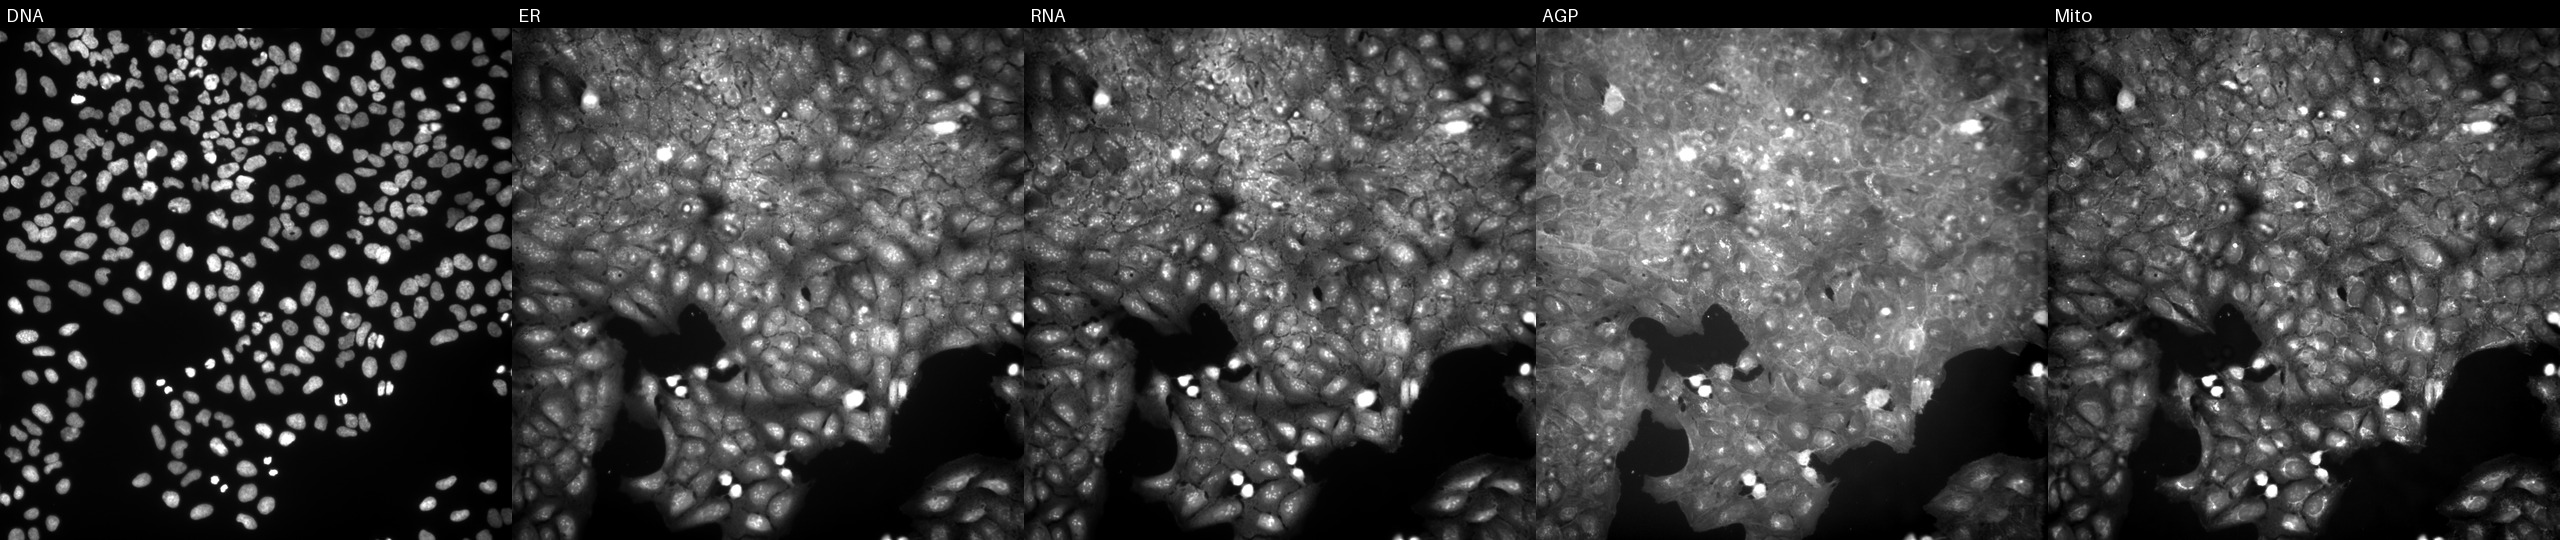
This image strip shows the five Cell Painting channels for a single field of U2OS cells perturbed with a small-molecule compound (InChIKey AFEIJJFDRLYIAC-UHFFFAOYSA-N). Panels show, left to right, DNA (nuclei); ER (endoplasmic reticulum); RNA (nucleoli and cytoplasmic RNA); AGP (actin cytoskeleton, Golgi, and plasma membrane); Mito (mitochondria).